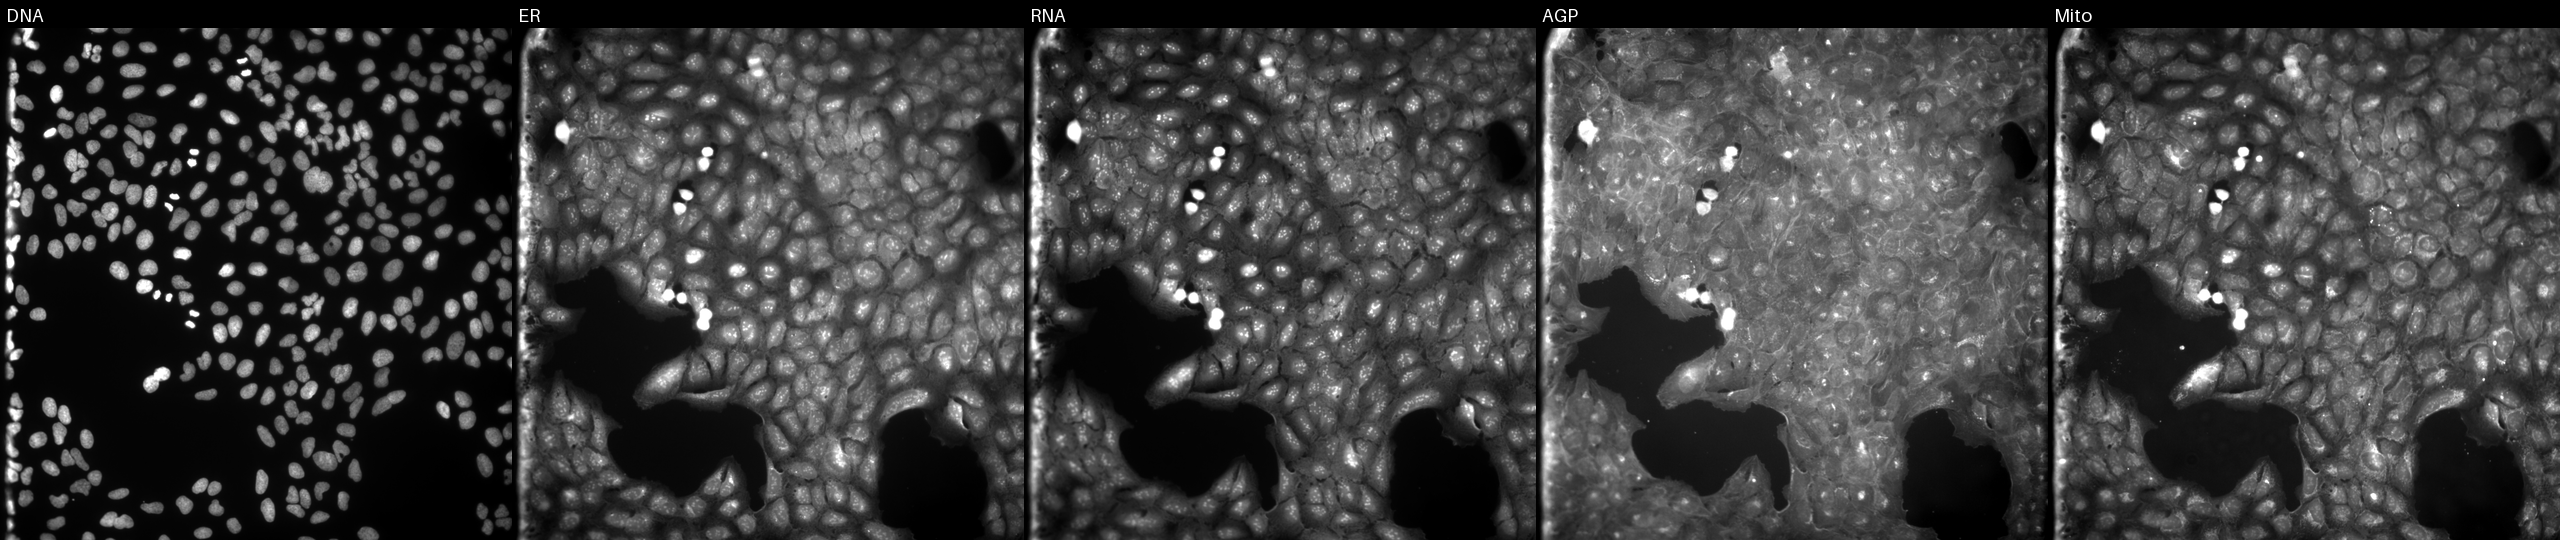
Panels show, left to right, DNA, ER, RNA, AGP, and Mito. U2OS osteosarcoma cells perturbed with a small-molecule compound (InChIKey KOVLSHIFZRNCEZ-UHFFFAOYSA-N) (JUMP id JCP2022_046022). Cell Painting assay, JUMP-CP dataset.